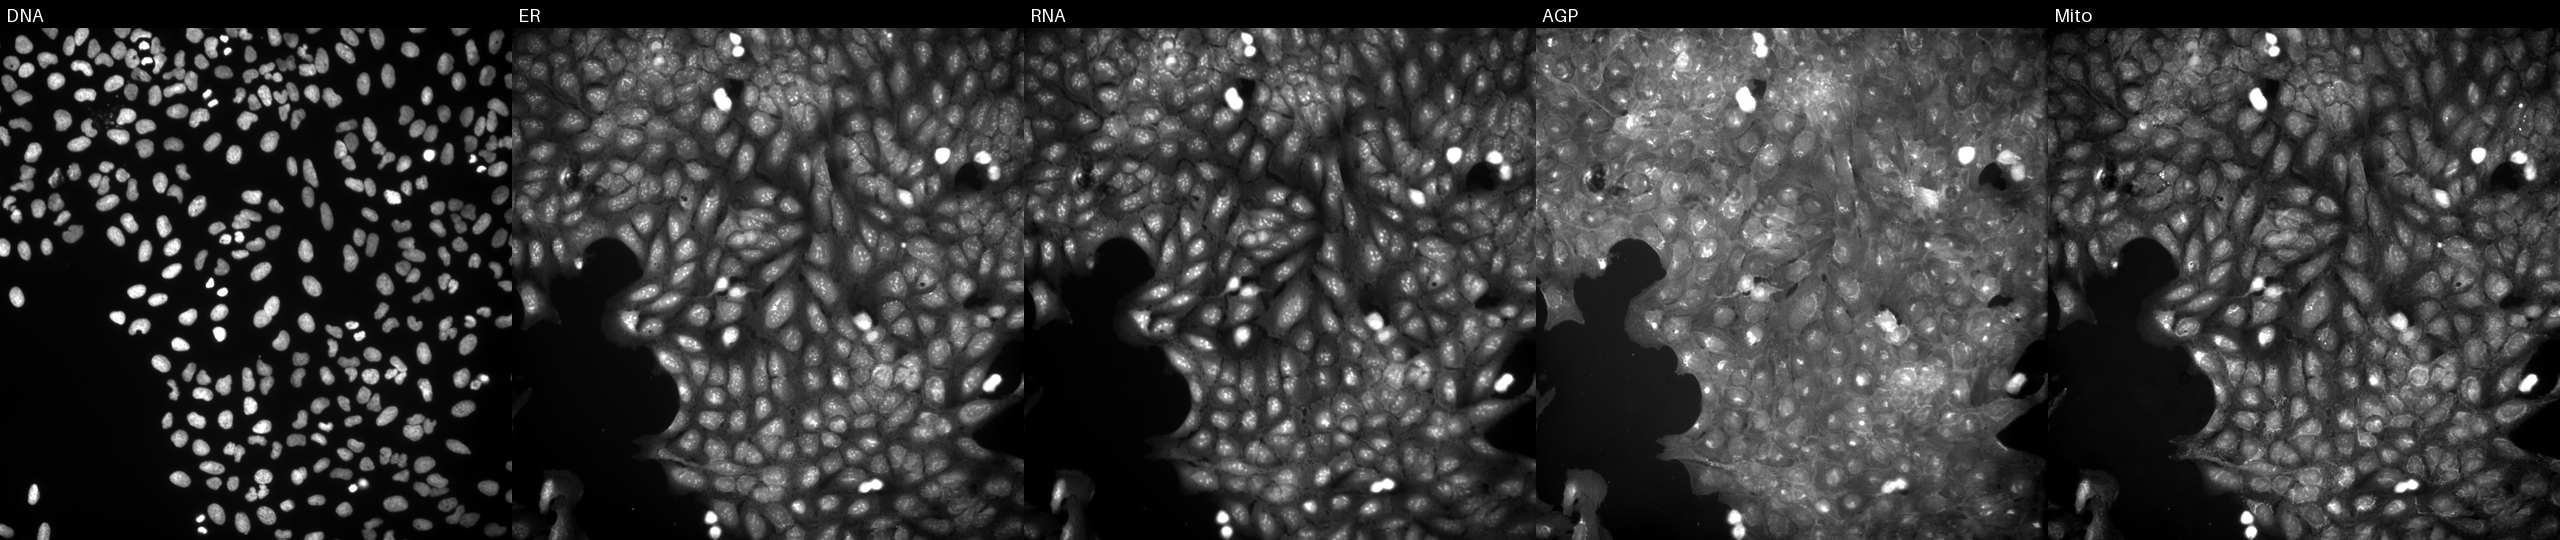
Five-channel Cell Painting image of U2OS cells treated with a small-molecule compound (JUMP id JCP2022_088072). From left to right: Hoechst 33342, concanavalin A, SYTO 14, phalloidin and WGA, MitoTracker.